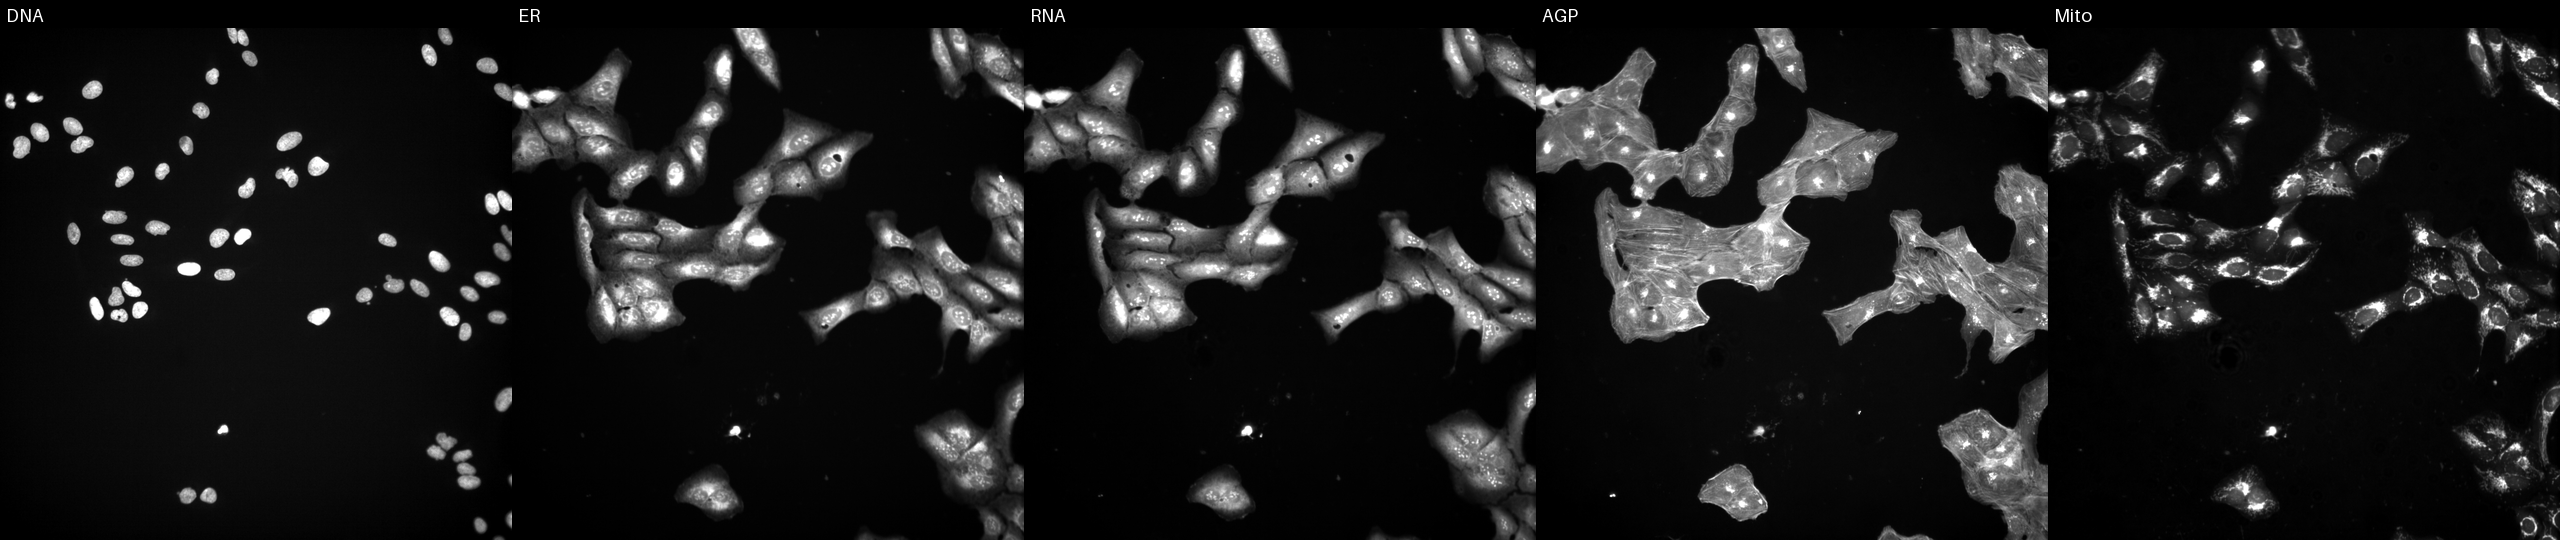
JUMP Cell Painting — TARGET2 plate. U2OS cells treated with a small-molecule compound (InChIKey HUXYBQXJVXOMKX-UHFFFAOYSA-N) (JUMP id JCP2022_032771). From left to right: Hoechst 33342, concanavalin A, SYTO 14, phalloidin and WGA, MitoTracker.